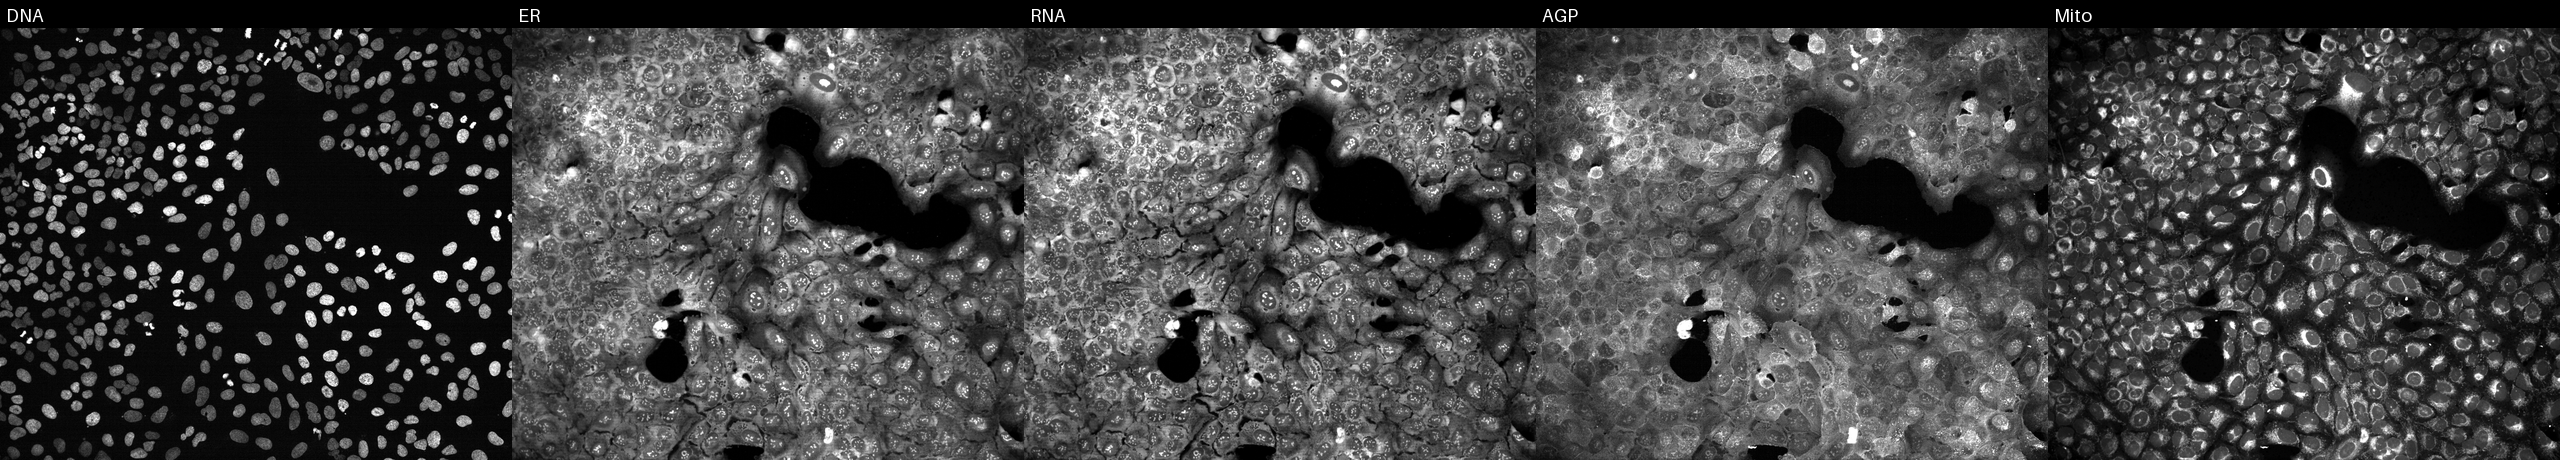
High-content fluorescence microscopy (Cell Painting). Cell line: U2OS. Perturbation: following CRISPR knockout of DHRS3. The five panels, left to right, show DNA (nuclei); ER (endoplasmic reticulum); RNA (nucleoli and cytoplasmic RNA); AGP (actin cytoskeleton, Golgi, and plasma membrane); Mito (mitochondria).